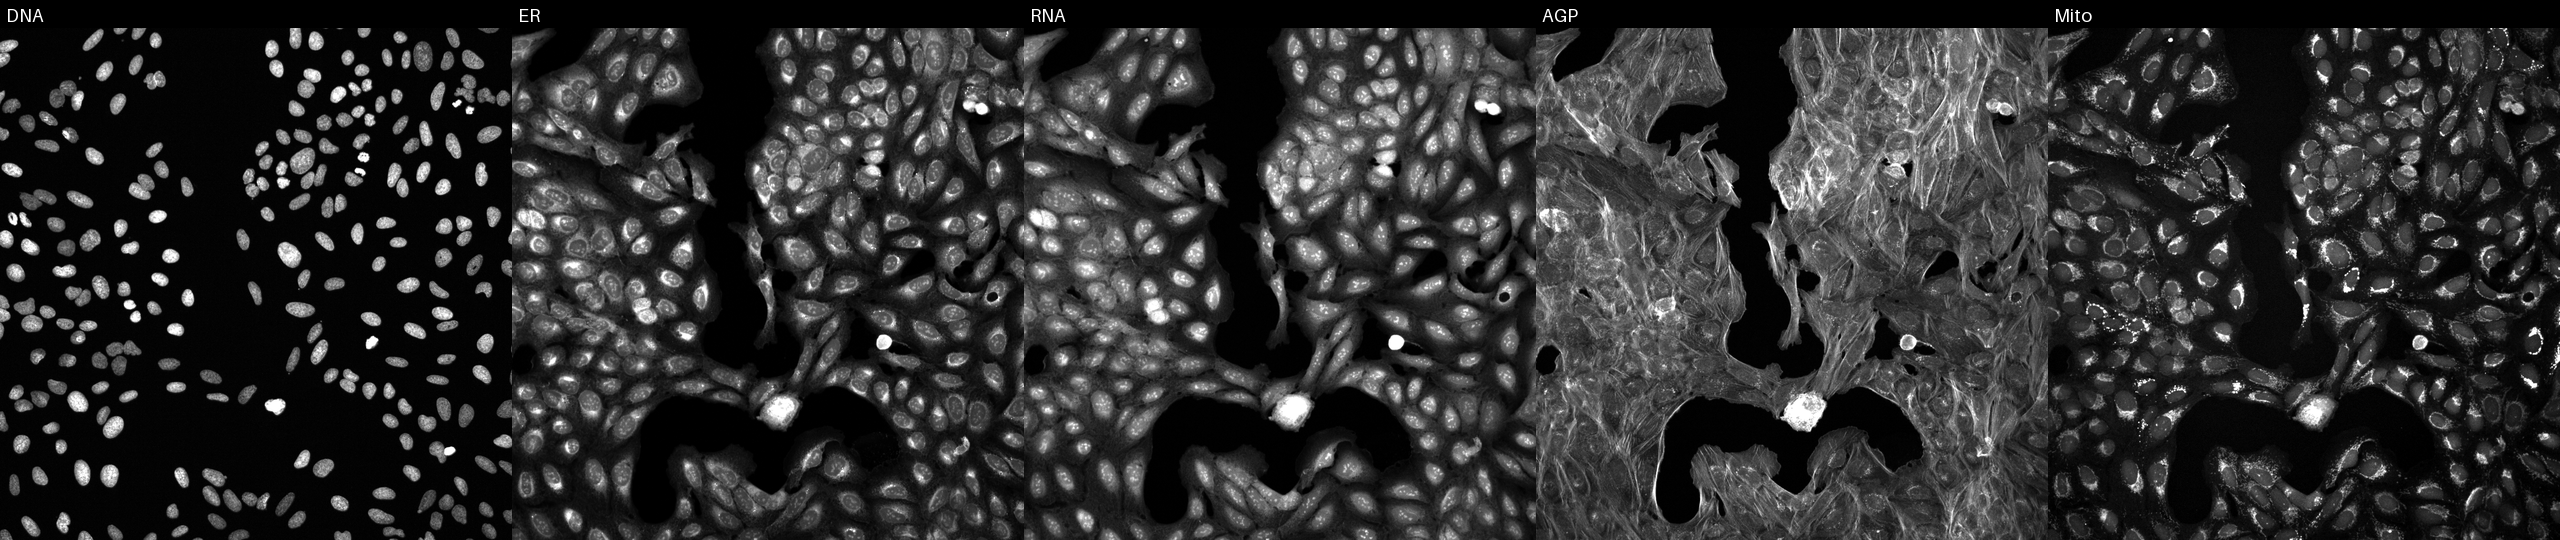
Five-channel Cell Painting image of U2OS cells exposed to the positive-control compound quinidine. Panels show, left to right, DNA (nuclei); ER (endoplasmic reticulum); RNA (nucleoli and cytoplasmic RNA); AGP (actin cytoskeleton, Golgi, and plasma membrane); Mito (mitochondria).